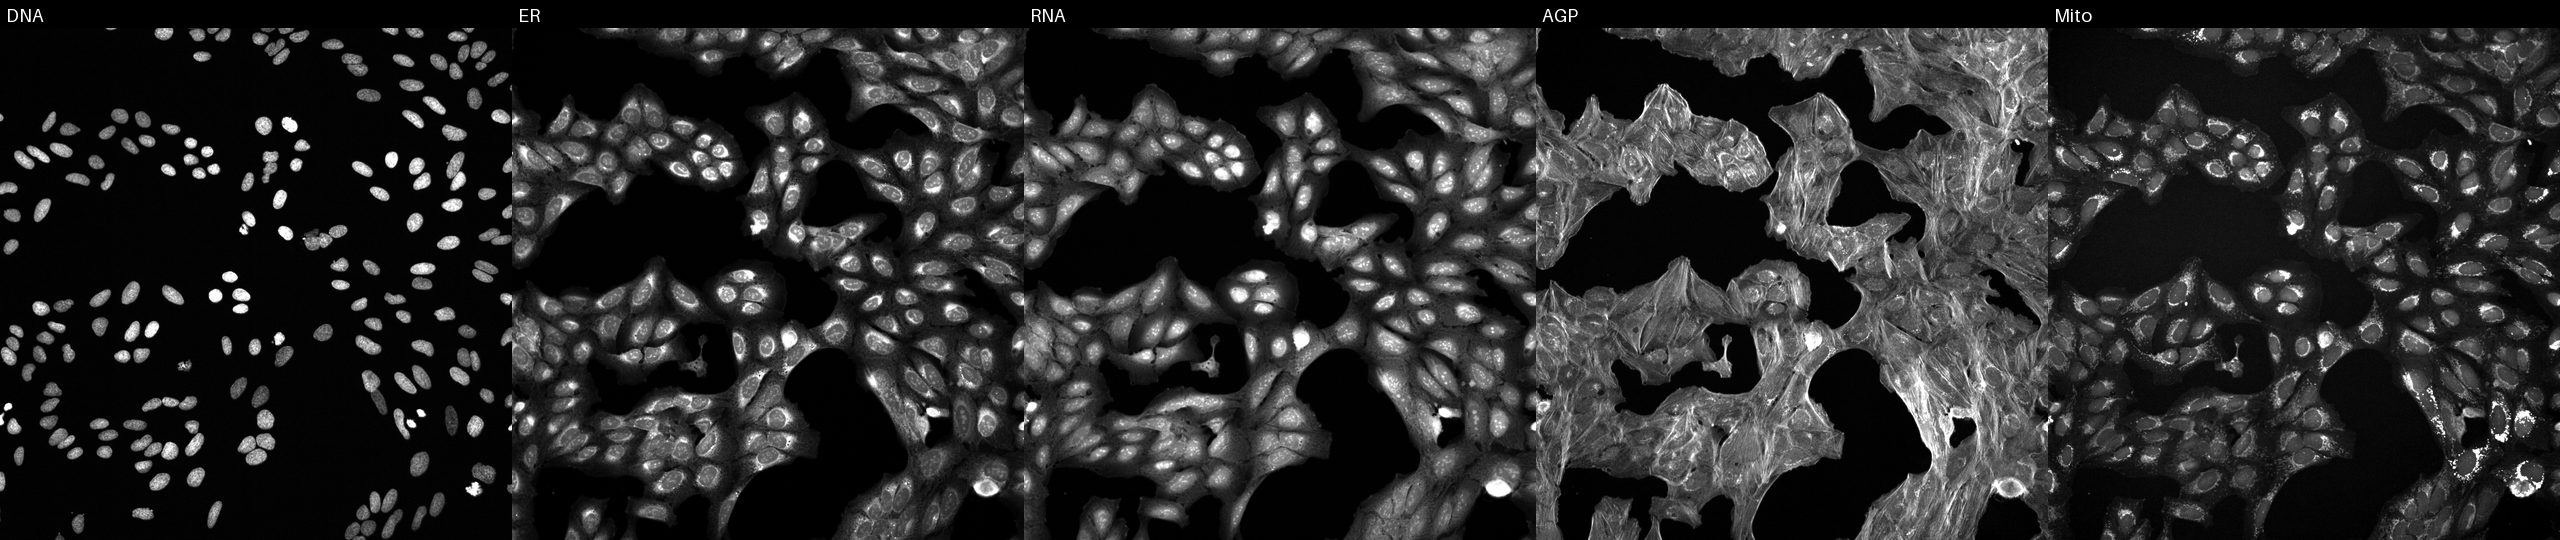
High-content fluorescence microscopy (Cell Painting). Cell line: U2OS. Perturbation: exposed to a small-molecule compound (InChIKey HFOOXKKMGGBWFS-UHFFFAOYSA-N) [SMILES: Cc1ccc2[nH]c(=NC(=O)CN(c3ccccc3C)S(C)(=O)=O)sc2c1]. Panels show, left to right, DNA (nuclei); ER (endoplasmic reticulum); RNA (nucleoli and cytoplasmic RNA); AGP (actin cytoskeleton, Golgi, and plasma membrane); Mito (mitochondria). Source 6, plate 110000293083, well K19.